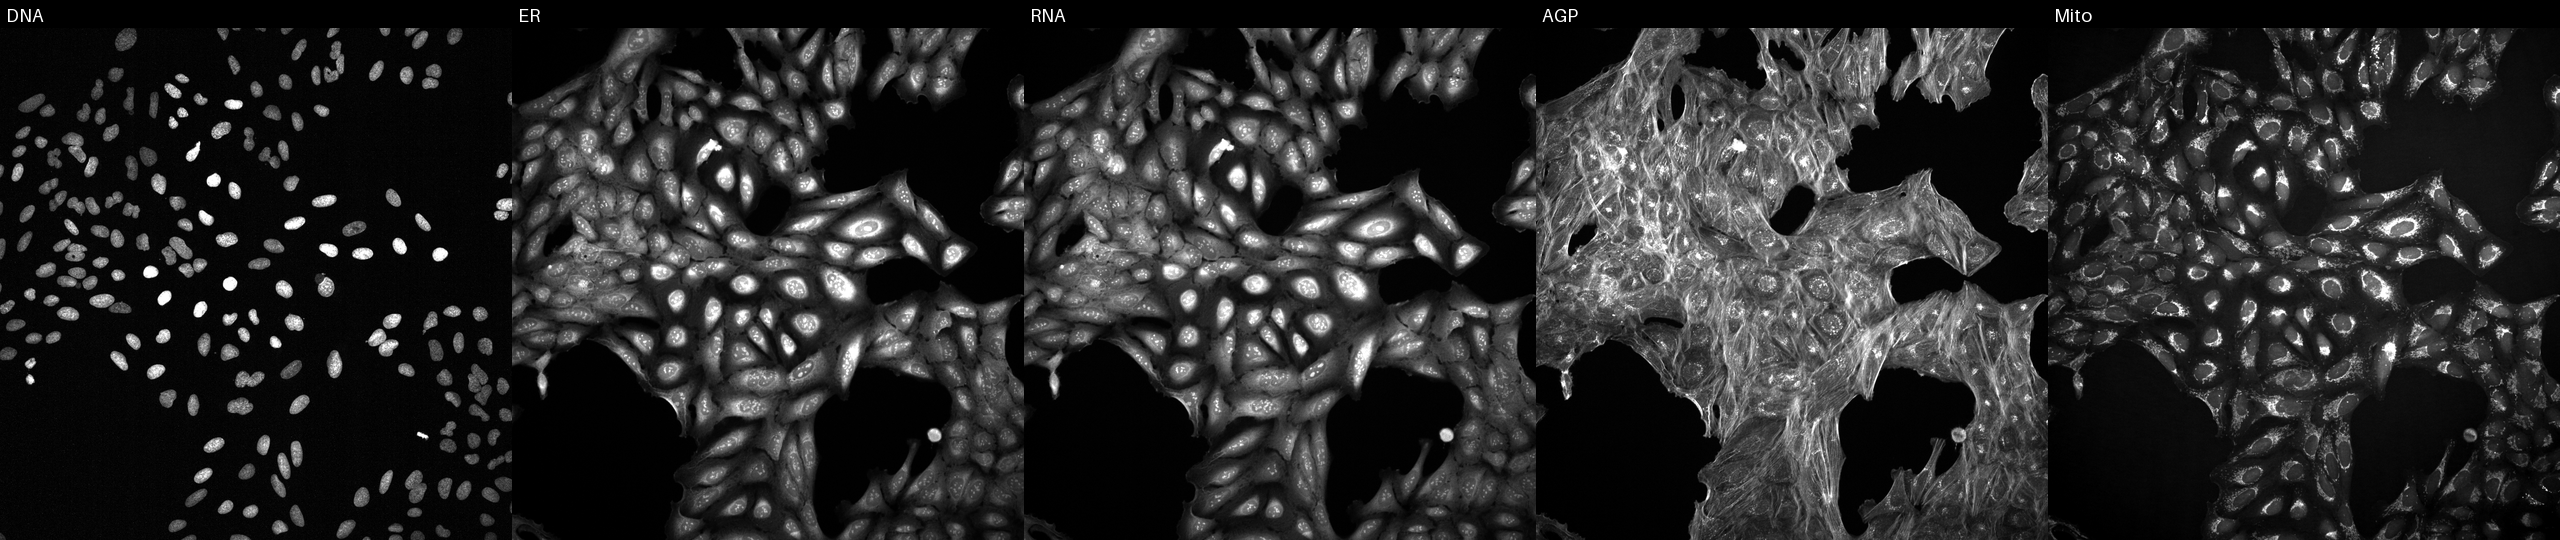
U2OS cells, Cell Painting assay, treated with a small-molecule compound (InChIKey GVJHHUAWPYXKBD-UHFFFAOYSA-N) [SMILES: Cc1c(C)c2c(c(C)c1O)CCC(C)(CCCC(C)CCCC(C)CCCC(C)C)O2]. Channels (left→right): DNA, ER, RNA, AGP, and Mito. Each panel is percentile-stretched 16-bit fluorescence. Source 2, plate 1053600674, well G09.